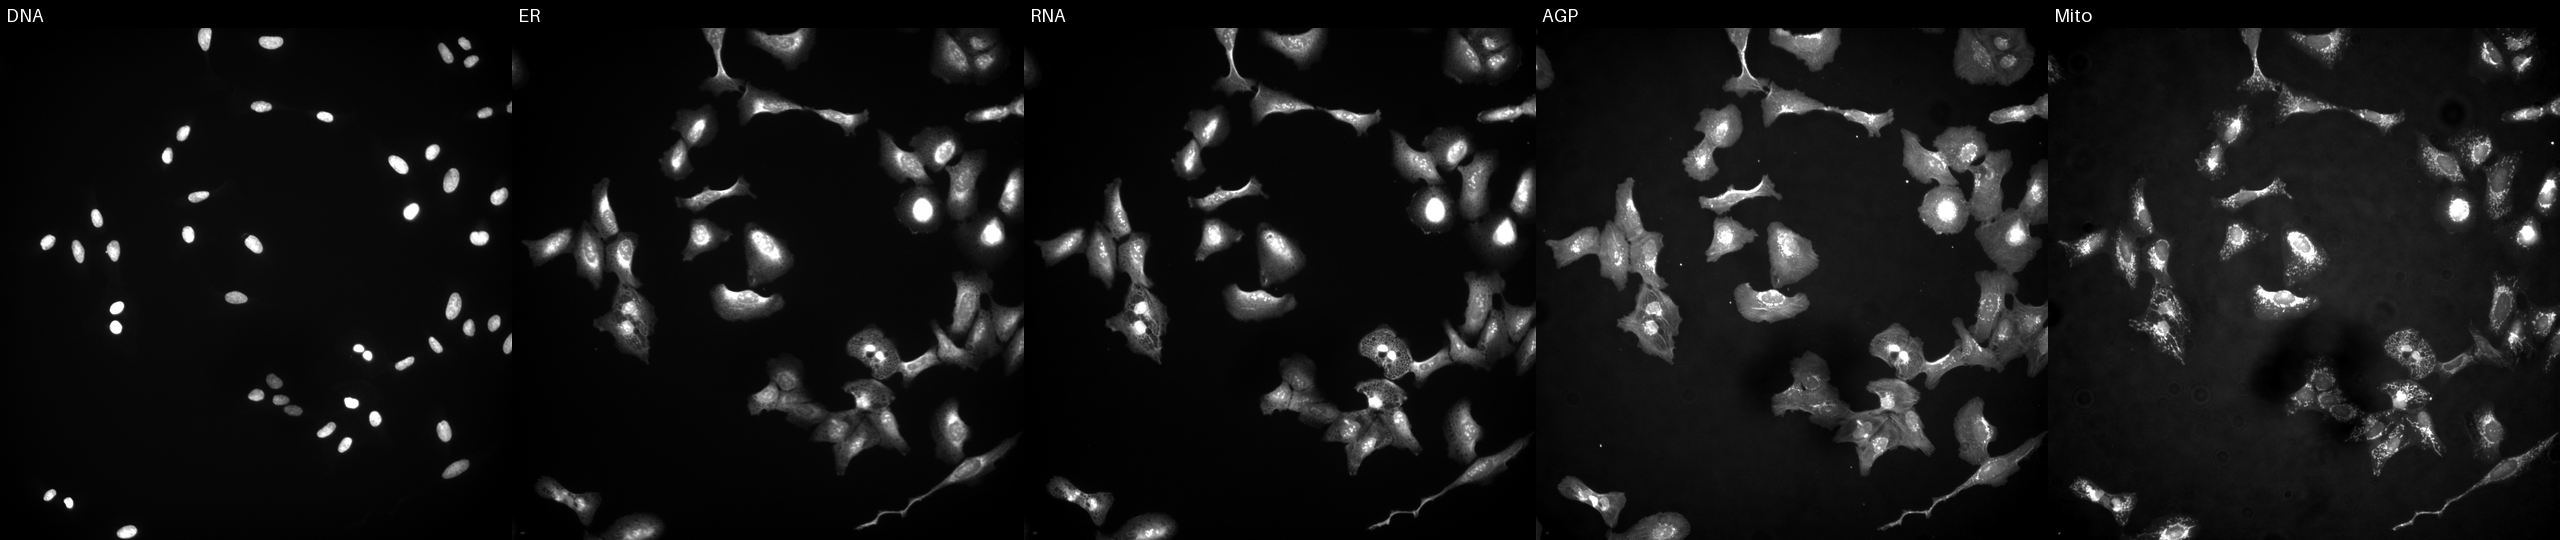
The five panels, left to right, show DNA, ER, RNA, AGP, and Mito. U2OS osteosarcoma cells transduced with an ORF construct for OR7E2P. Cell Painting assay, JUMP-CP dataset.